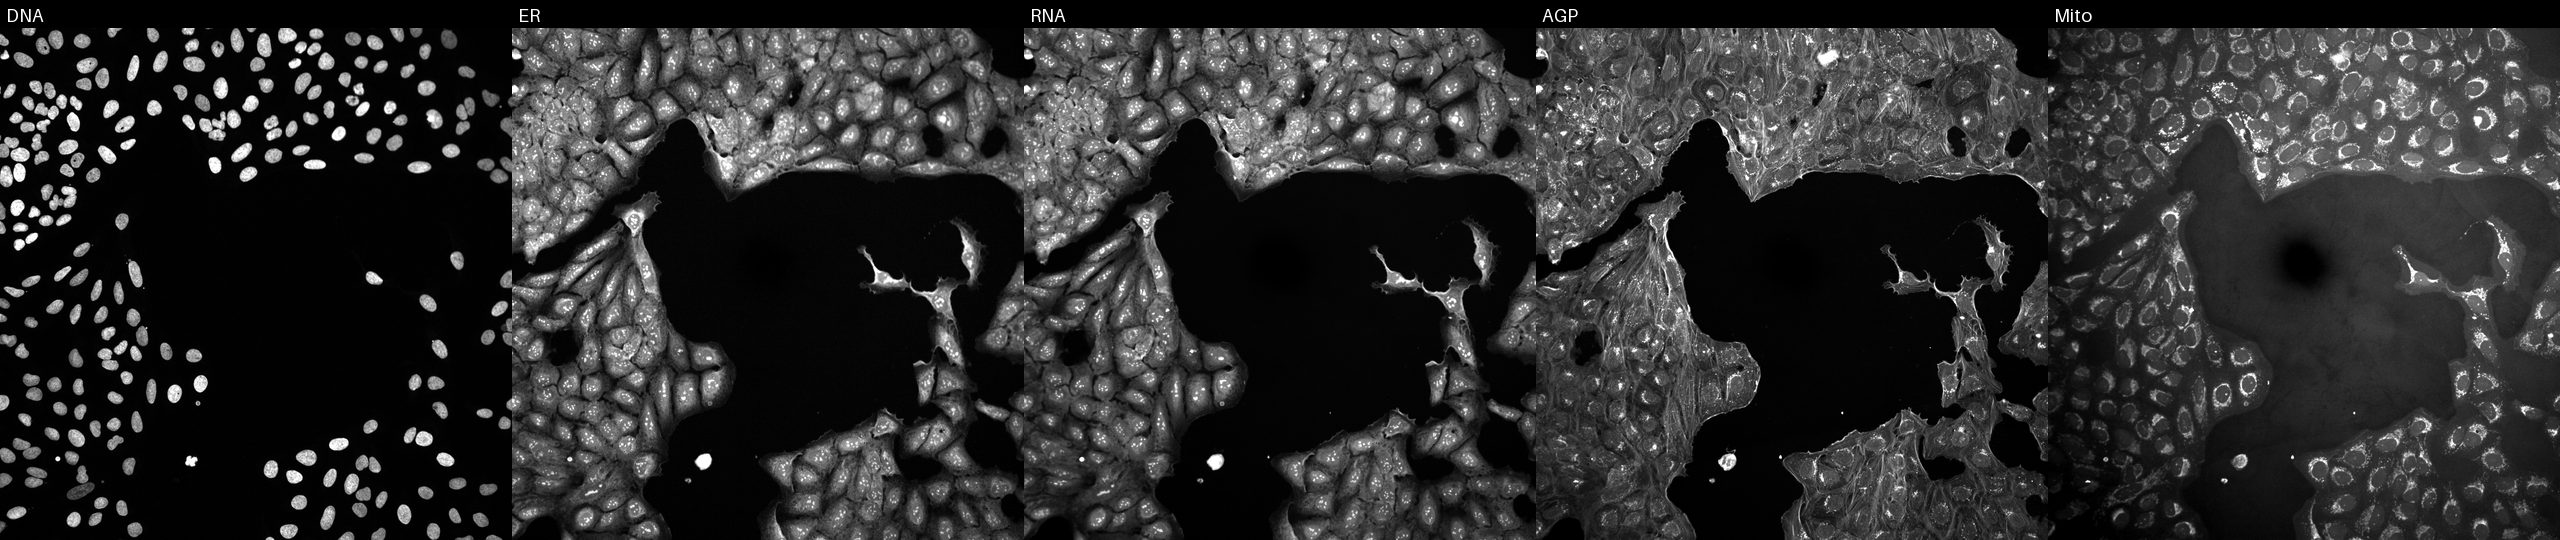
High-content fluorescence microscopy (Cell Painting). Cell line: U2OS. Perturbation: perturbed with a small-molecule compound (InChIKey GMJOXFHBFLELRN-UHFFFAOYSA-N) (JUMP id JCP2022_026422). The five panels, left to right, show DNA, ER, RNA, AGP, and Mito. Source 10, plate Dest210531-152149, well C16.